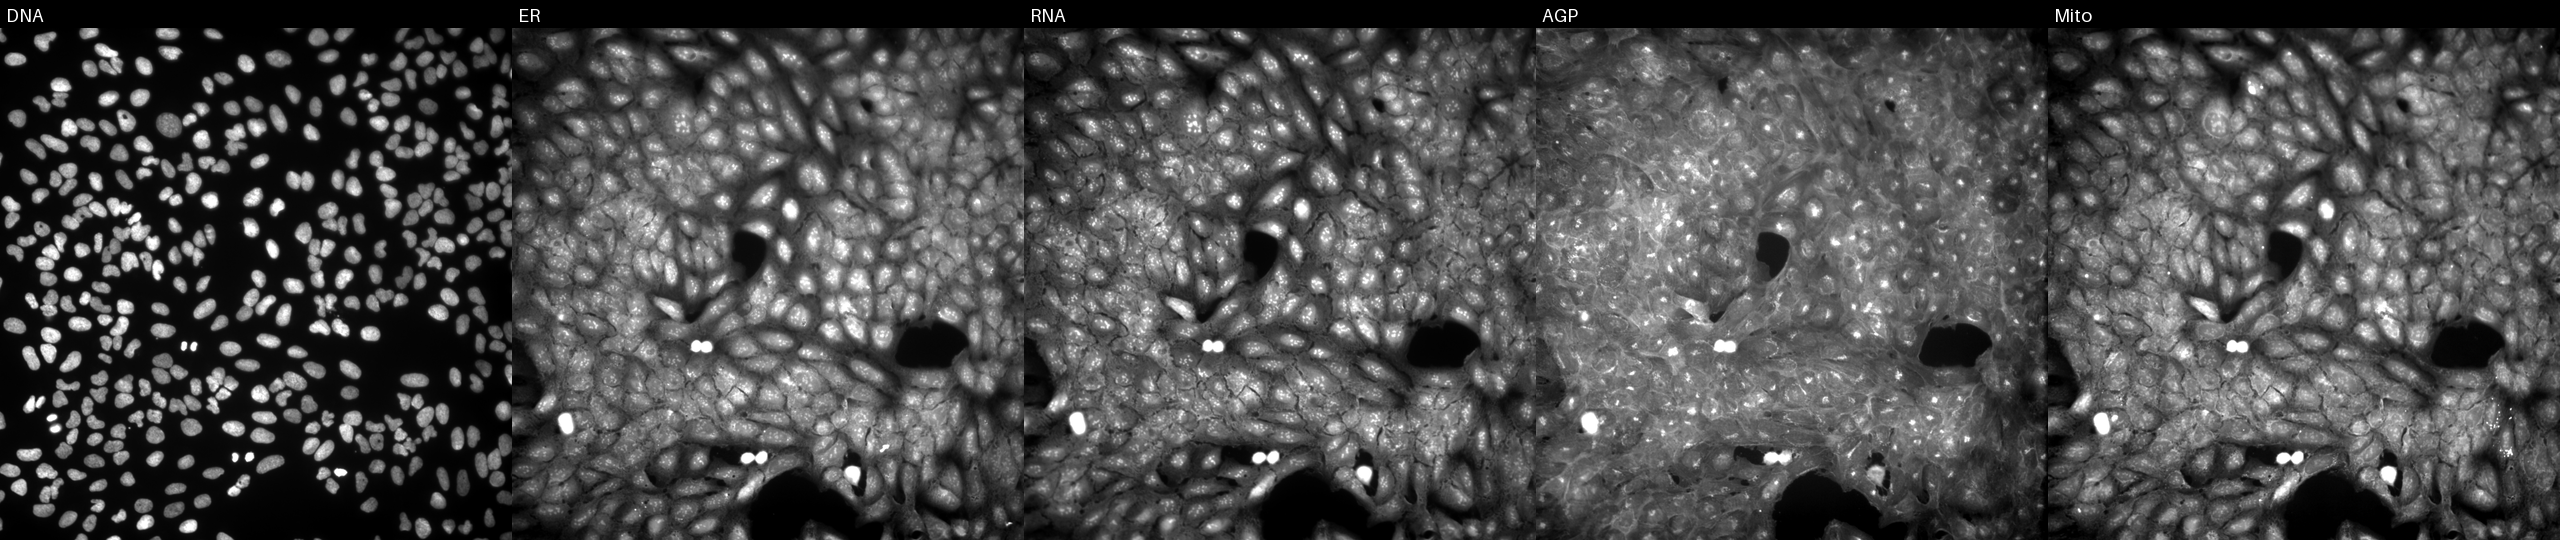
JUMP Cell Painting — COMPOUND plate. U2OS cells treated with DMSO vehicle only (negative control). From left to right: DNA (nuclei); ER (endoplasmic reticulum); RNA (nucleoli and cytoplasmic RNA); AGP (actin cytoskeleton, Golgi, and plasma membrane); Mito (mitochondria). Source 9, plate GR00003382, well W23.